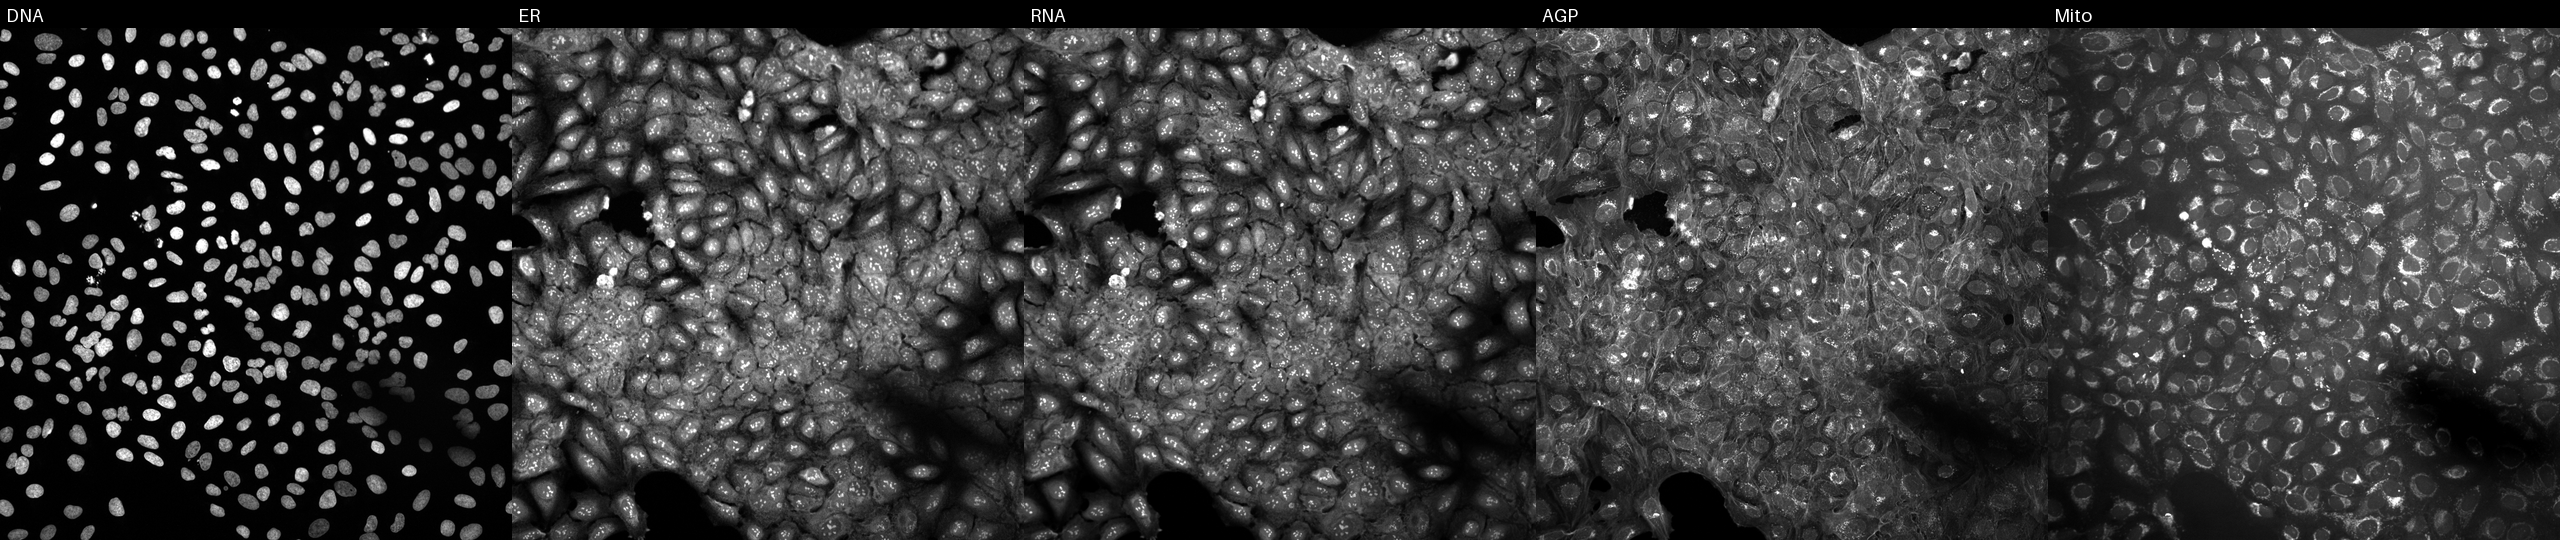
U2OS cells, Cell Painting assay, untreated (empty-well control) (JUMP id JCP2022_999999). Panels show, left to right, DNA, ER, RNA, AGP, and Mito. Each panel is percentile-stretched 16-bit fluorescence. Source 10, plate Dest210531-152149, well C09.